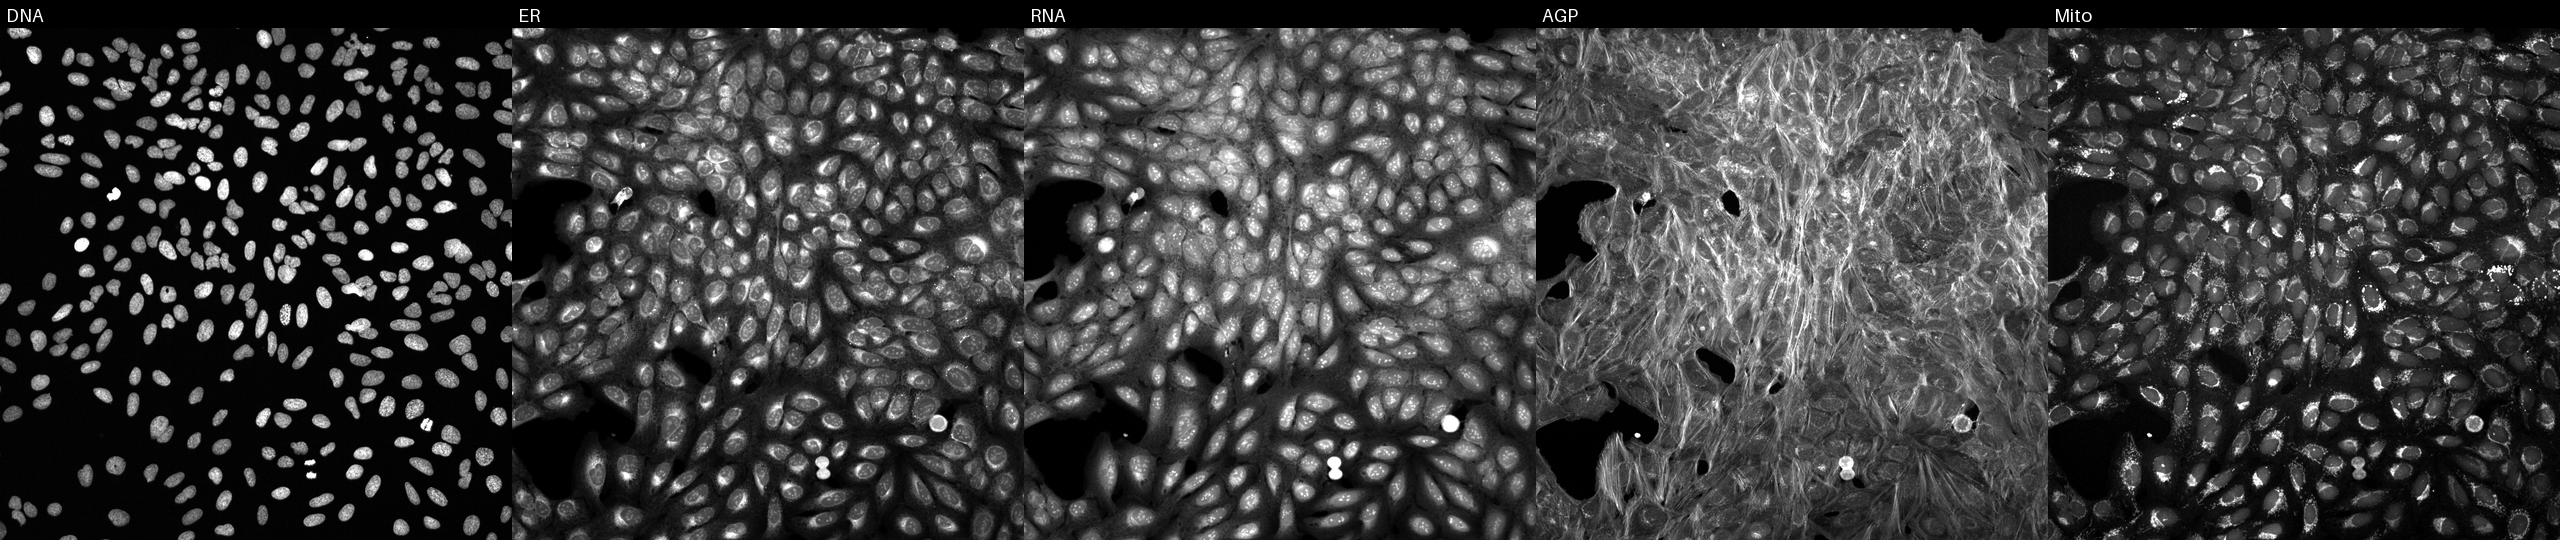
High-content fluorescence microscopy (Cell Painting). Cell line: U2OS. Perturbation: treated with a small-molecule compound (InChIKey VLDXCYOJADIXKM-UHFFFAOYSA-N). Panels show, left to right, Hoechst 33342, concanavalin A, SYTO 14, phalloidin and WGA, MitoTracker.